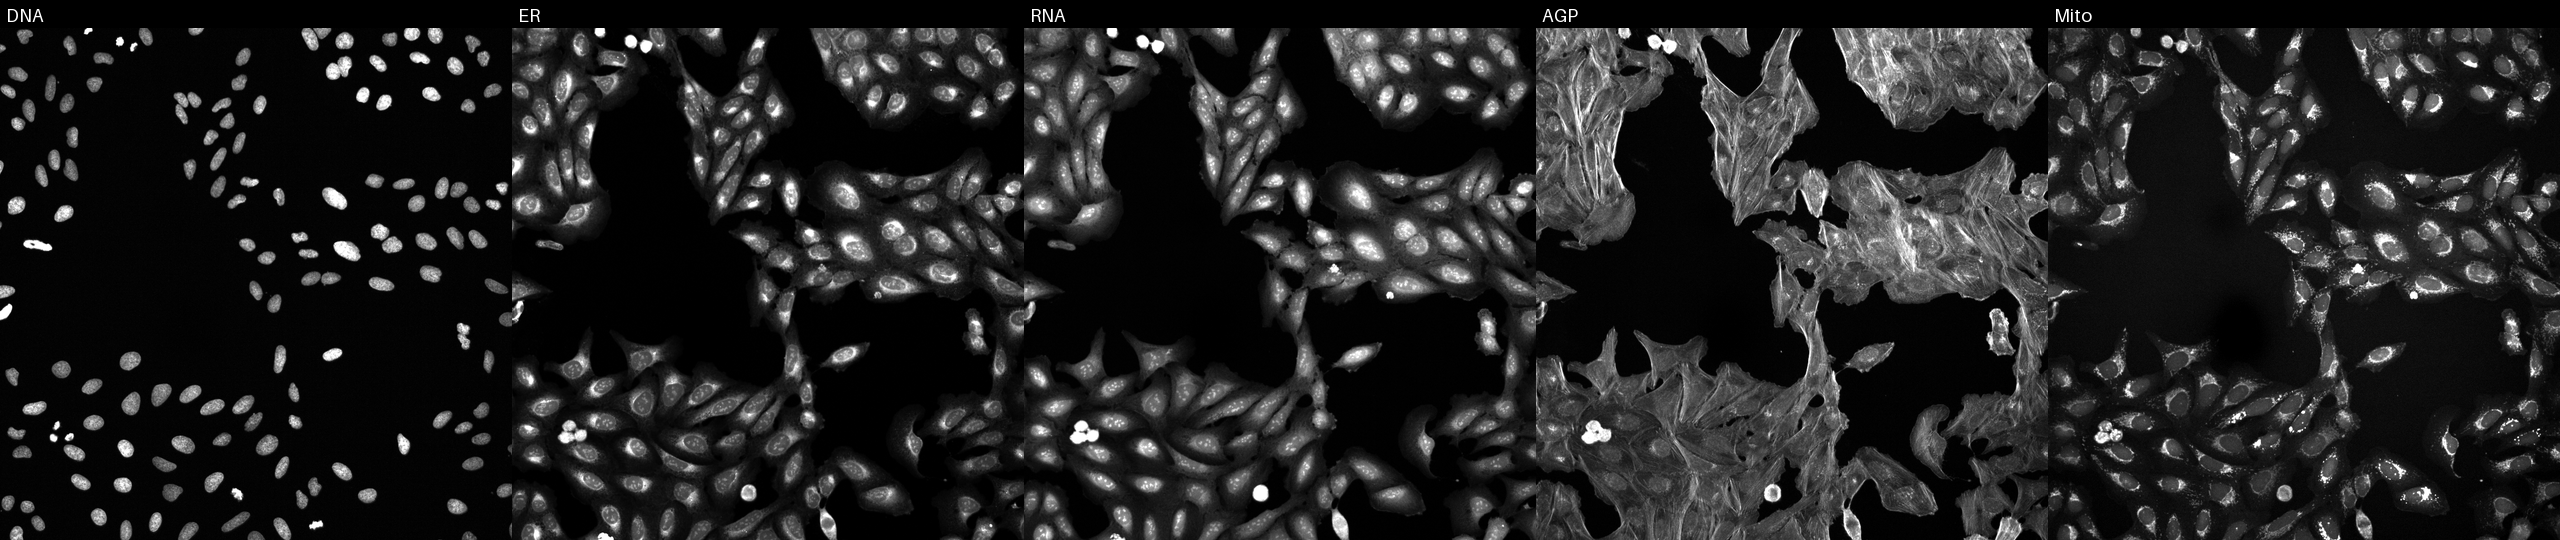
JUMP Cell Painting — TARGET2 plate. U2OS cells perturbed with a small-molecule compound (InChIKey ONIBWKKTOPOVIA-UHFFFAOYSA-N). Channels (left→right): Hoechst 33342, concanavalin A, SYTO 14, phalloidin and WGA, MitoTracker. Source 6, plate 110000293081, well M02.